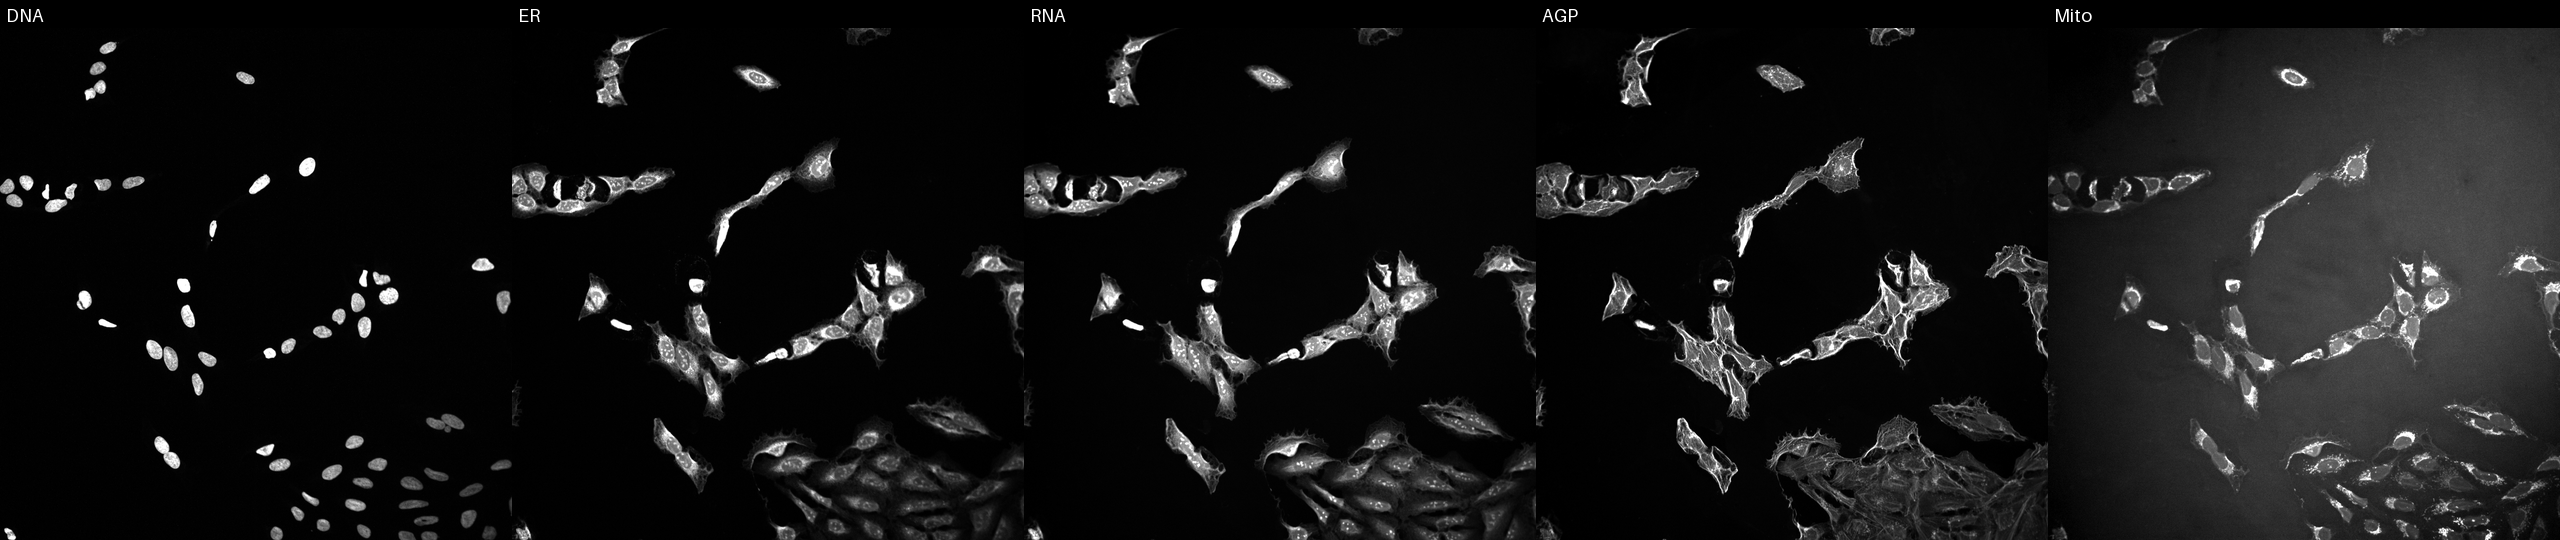
Channels (left→right): Hoechst 33342, concanavalin A, SYTO 14, phalloidin and WGA, MitoTracker. U2OS osteosarcoma cells treated with a small-molecule compound (InChIKey HJYYPODYNSCCOU-UHFFFAOYSA-N). Cell Painting assay, JUMP-CP dataset.